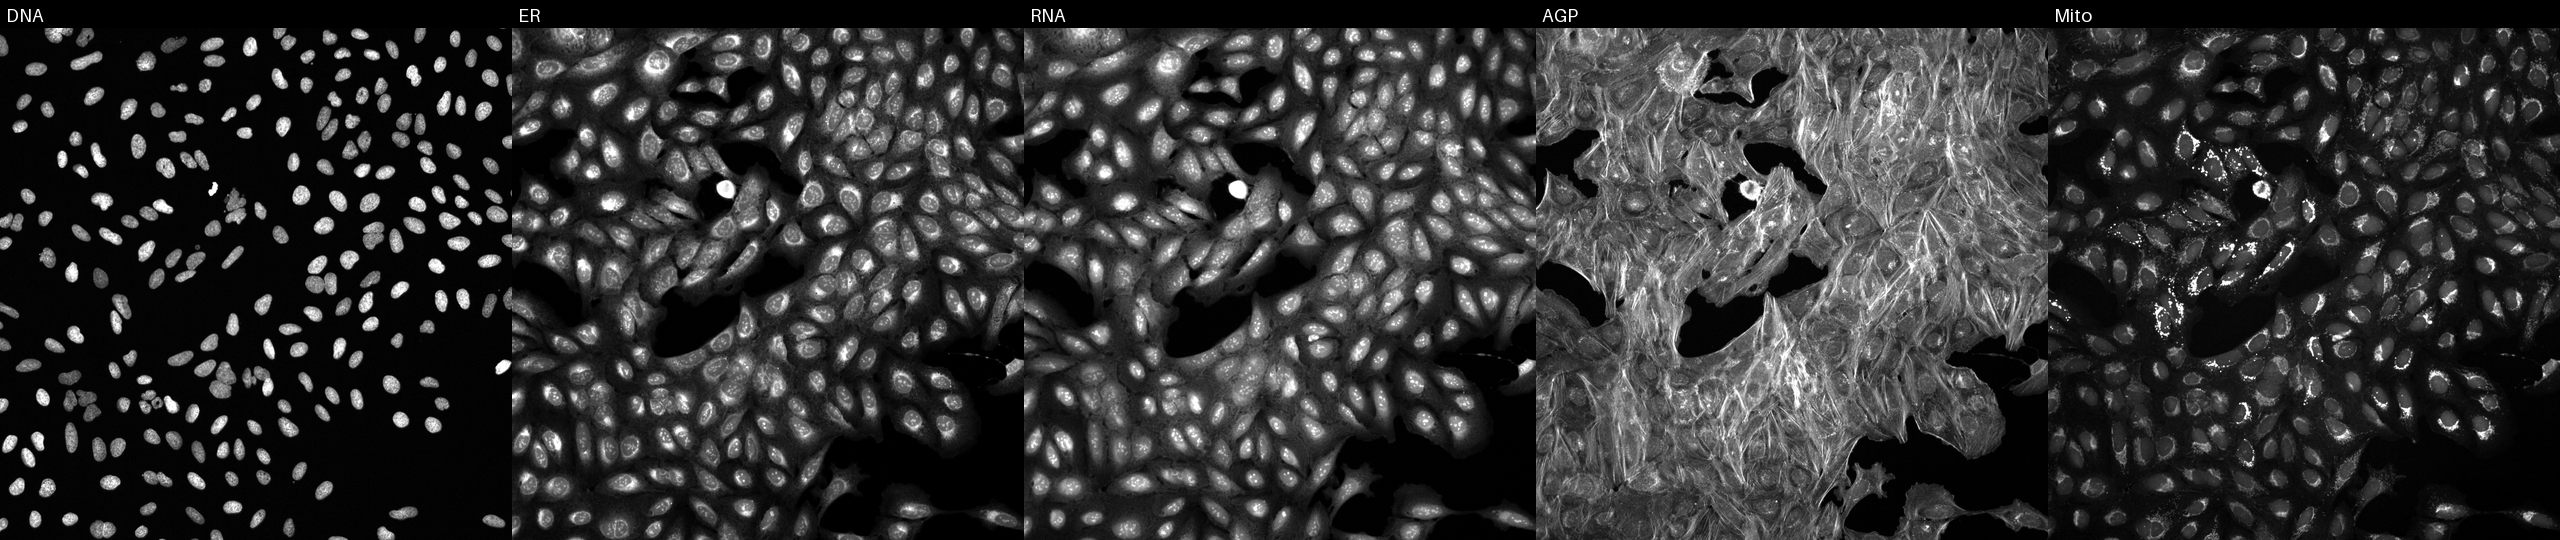
JUMP Cell Painting — COMPOUND plate. U2OS cells exposed to DMSO alone as a negative control. From left to right: DNA (nuclei); ER (endoplasmic reticulum); RNA (nucleoli and cytoplasmic RNA); AGP (actin cytoskeleton, Golgi, and plasma membrane); Mito (mitochondria).